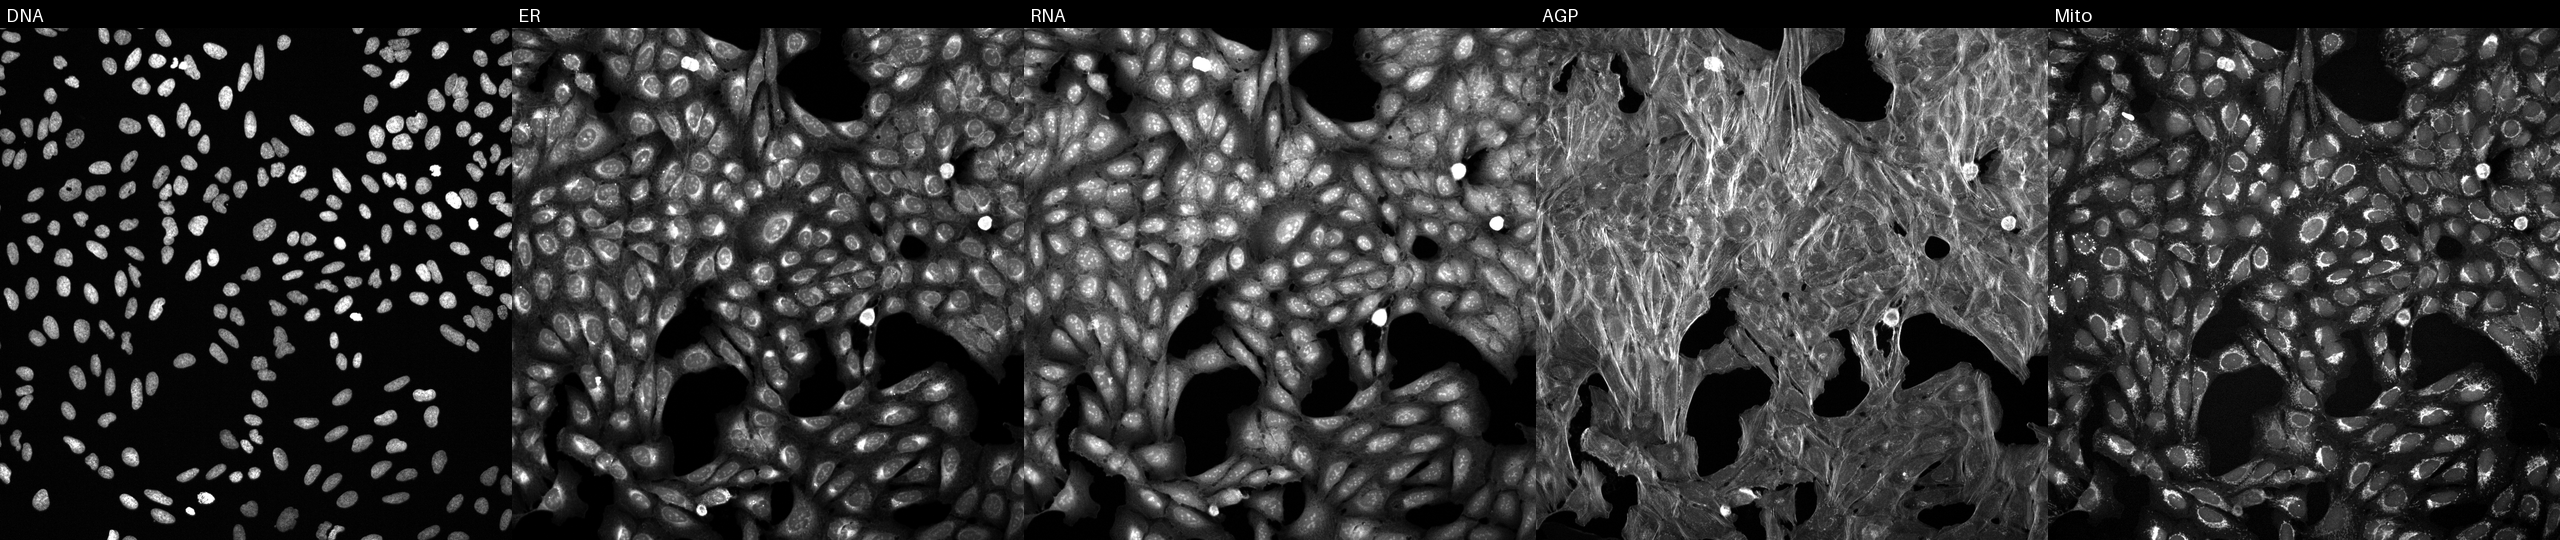
JUMP Cell Painting — TARGET2 plate. U2OS cells perturbed with a small-molecule compound (JUMP id JCP2022_067886). Panels show, left to right, Hoechst 33342, concanavalin A, SYTO 14, phalloidin and WGA, MitoTracker.